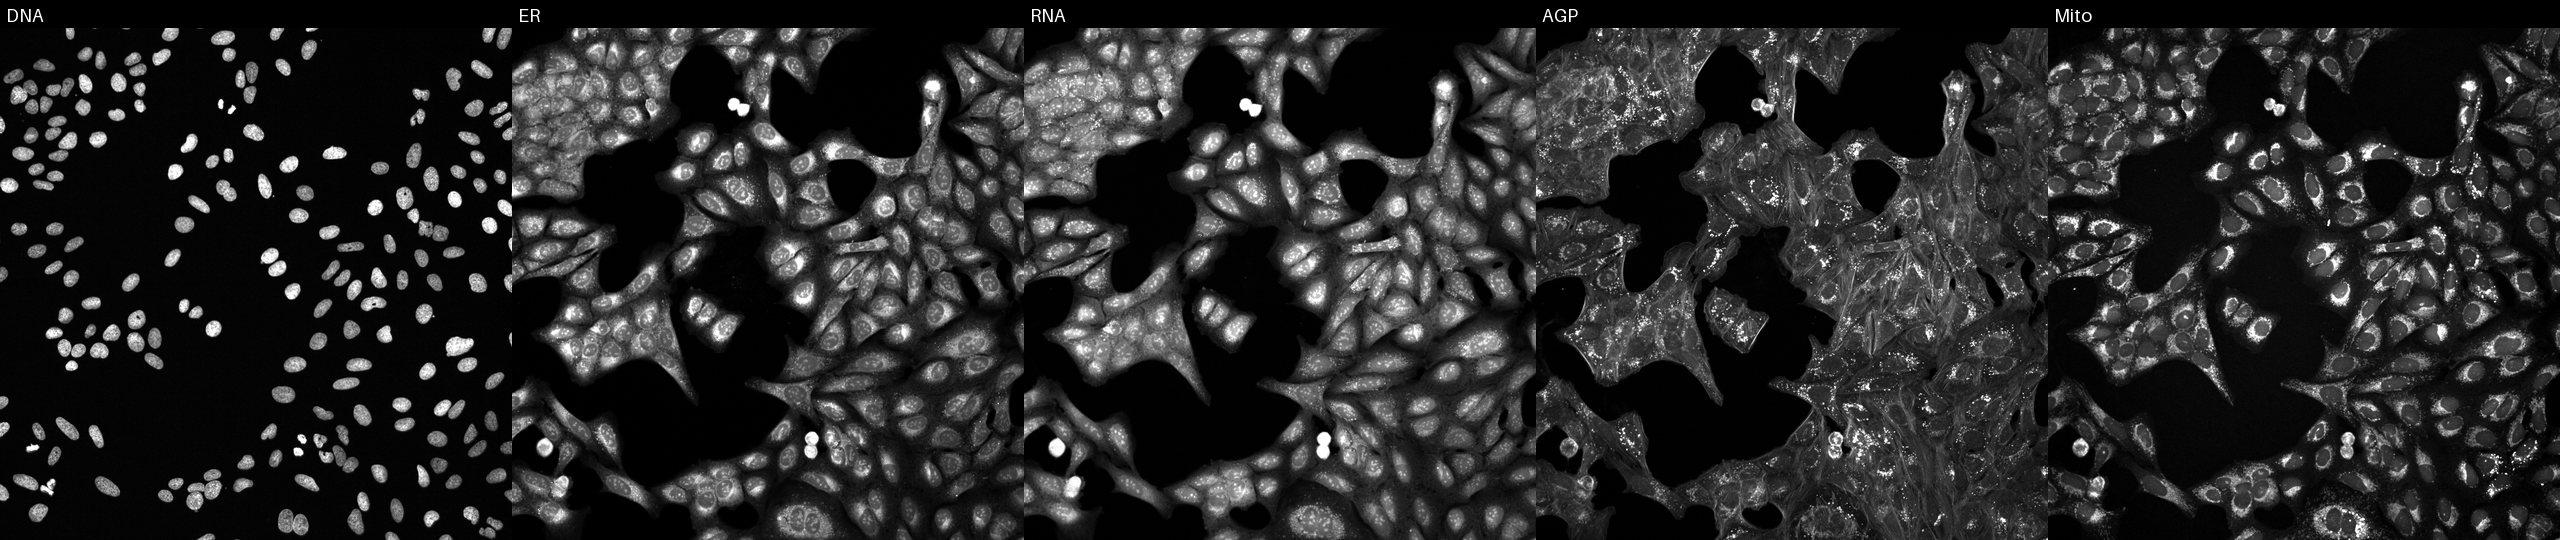
U2OS cells, Cell Painting assay, perturbed with a small-molecule compound (InChIKey CYYNMPPFEJPBJD-UHFFFAOYSA-N) [SMILES: CC1(N2CCC(n3c(C4CCCNC4)nc4ccccc43)CC2)CCCCCCC1]. The five panels, left to right, show Hoechst 33342, concanavalin A, SYTO 14, phalloidin and WGA, MitoTracker. Each panel is percentile-stretched 16-bit fluorescence.